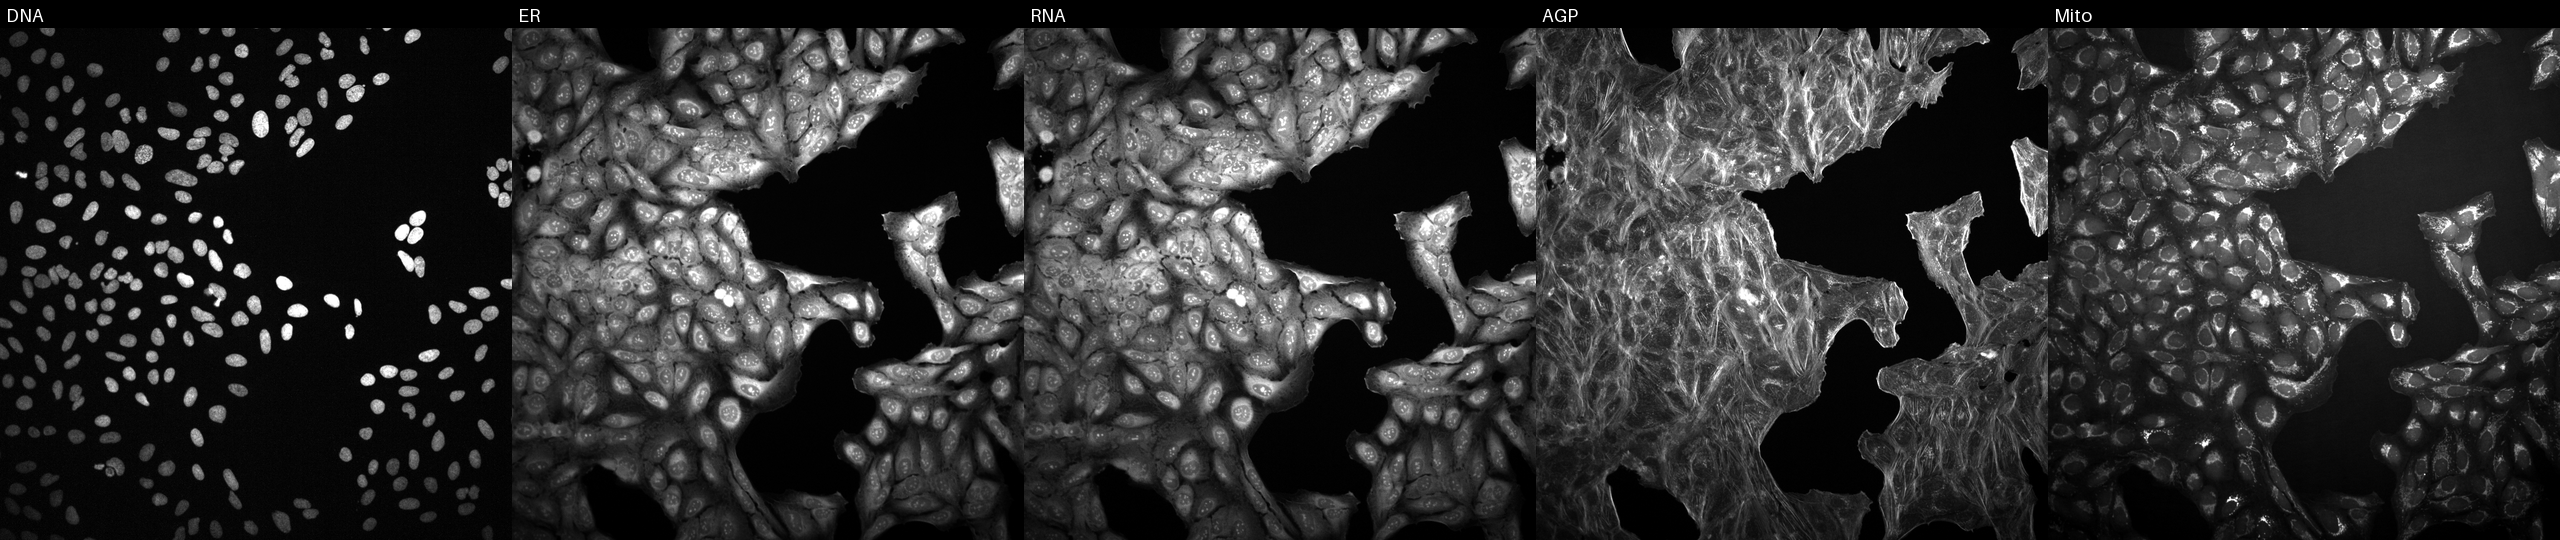
This image strip shows the five Cell Painting channels for a single field of U2OS cells treated with DMSO vehicle only (negative control) (JUMP id JCP2022_033924). From left to right: DNA, ER, RNA, AGP, and Mito. Source 2, plate 1053597936, well N06.